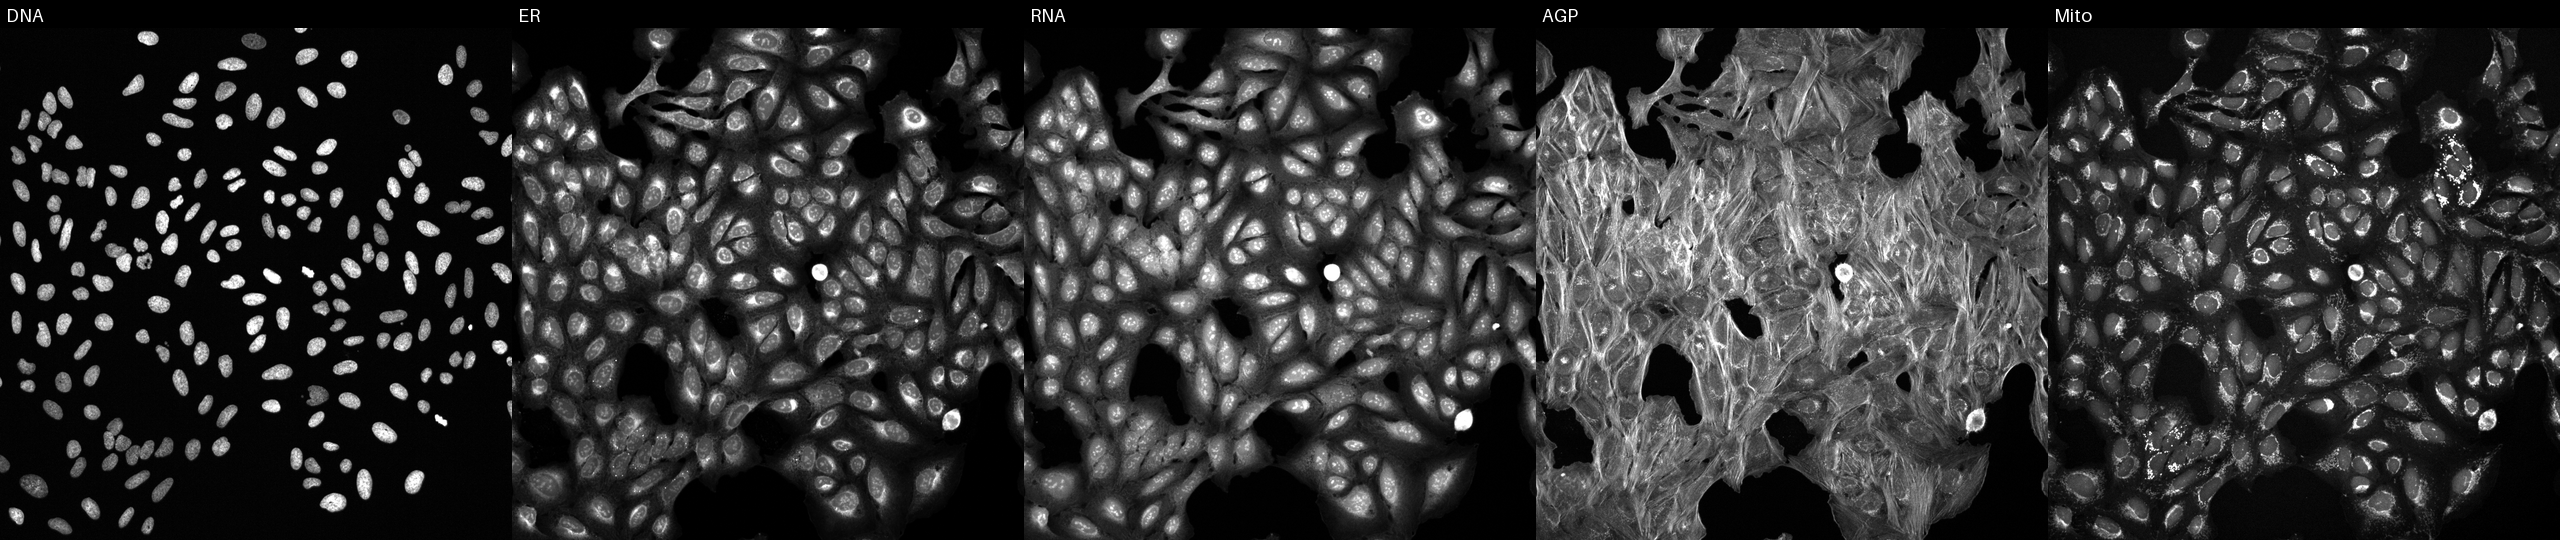
Five-channel Cell Painting image of U2OS cells perturbed with a small-molecule compound [SMILES: Cc1ccccc1-c1noc2[nH]cnc(=NC3CCCC3)c12]. Panels show, left to right, DNA, ER, RNA, AGP, and Mito.